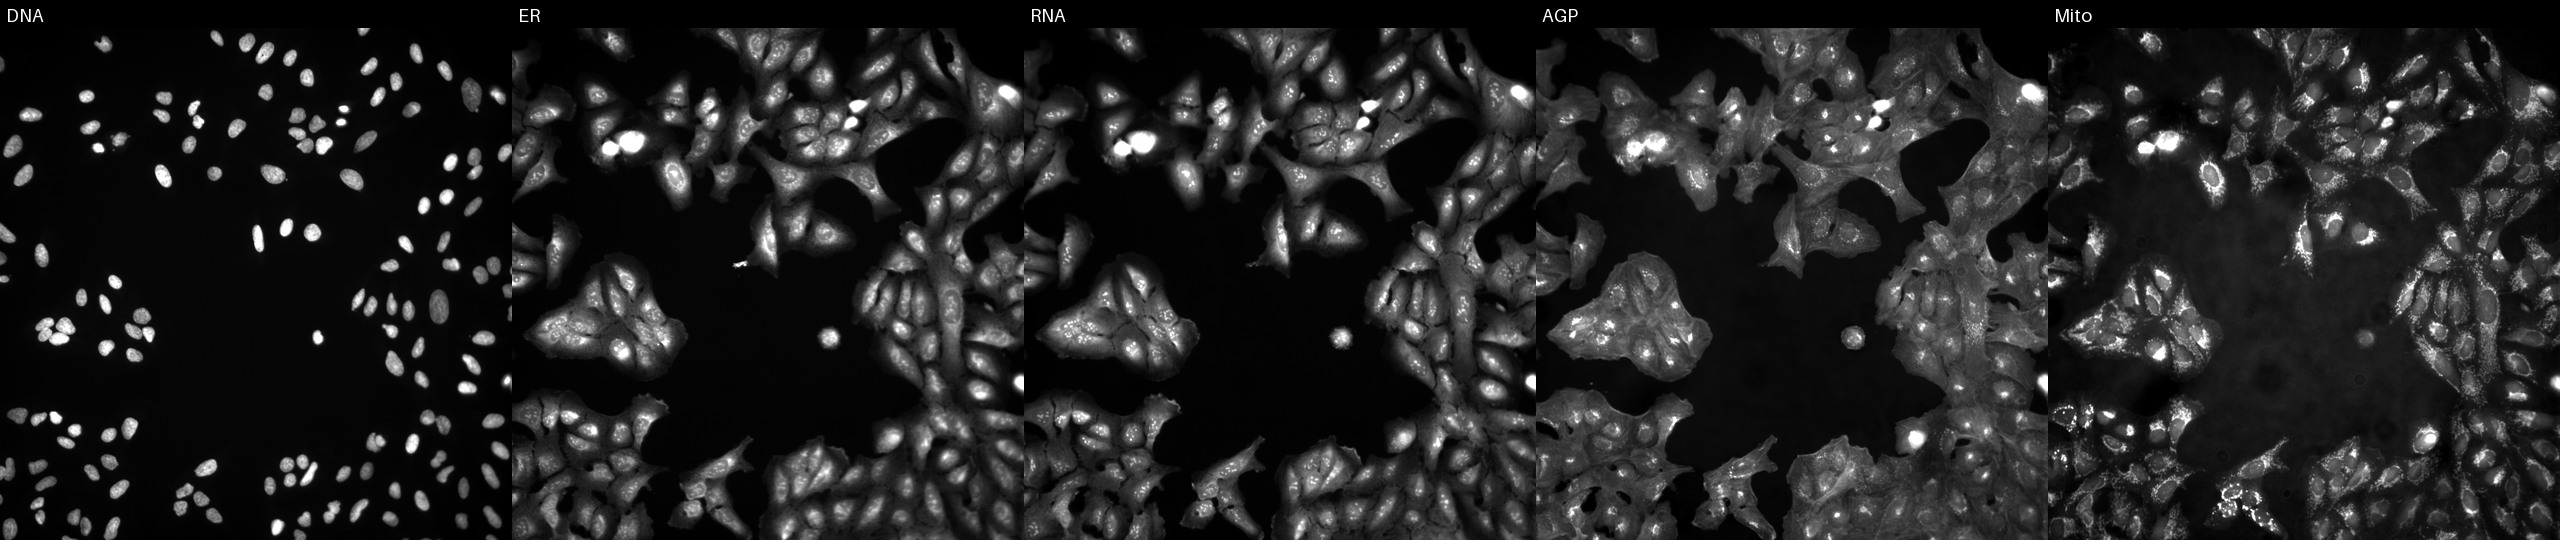
High-content fluorescence microscopy (Cell Painting). Cell line: U2OS. Perturbation: untreated (empty-well control). Panels show, left to right, DNA, ER, RNA, AGP, and Mito. Source 4, plate BR00123946, well N20.